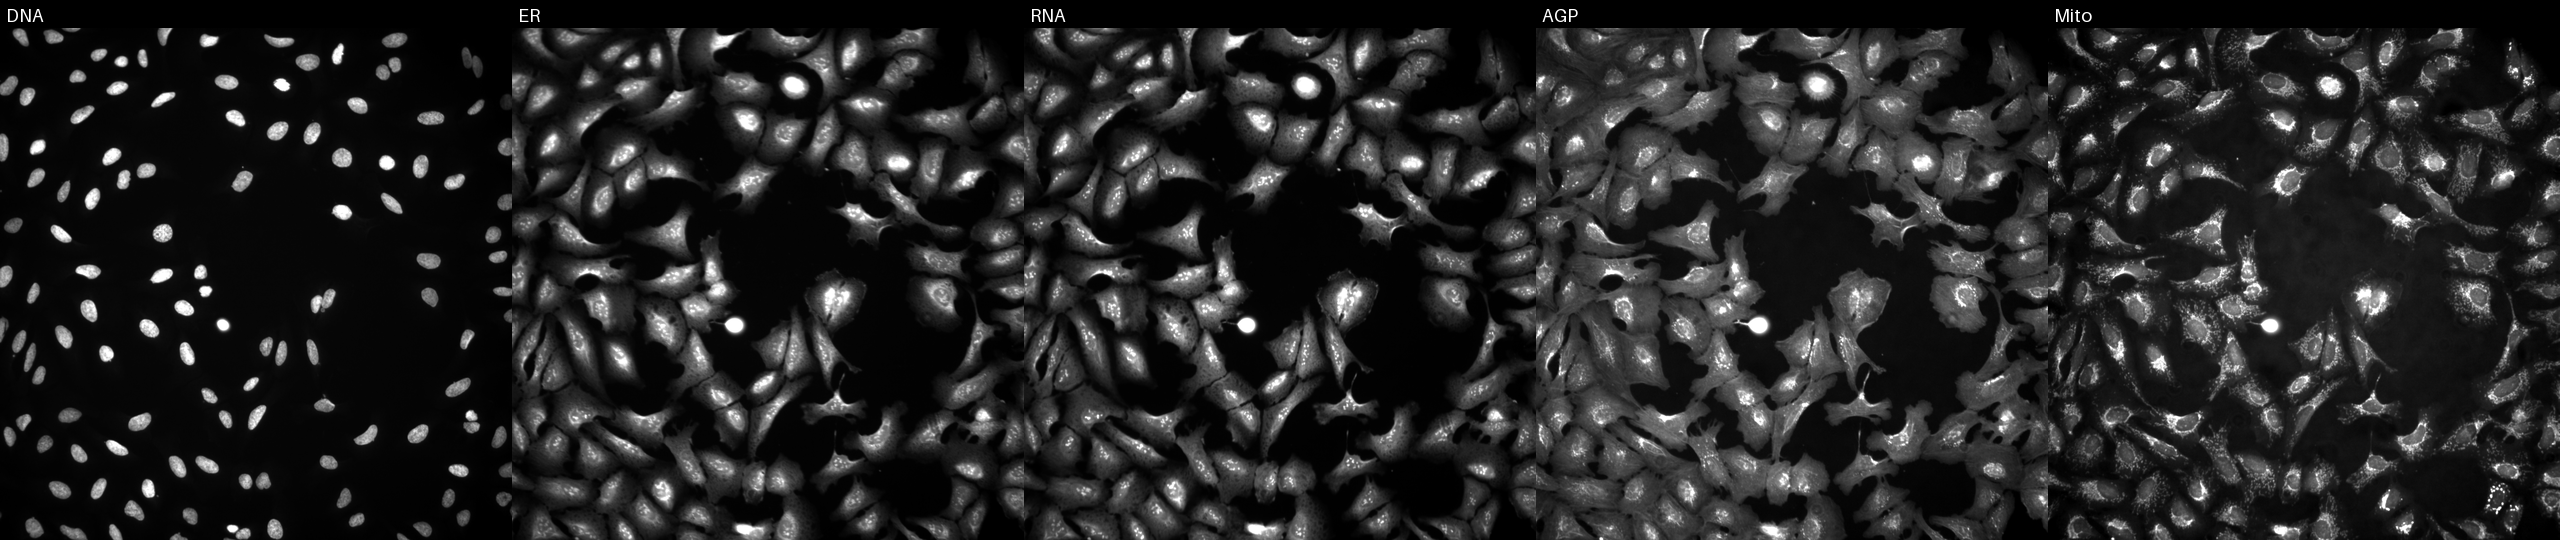
JUMP Cell Painting — ORF plate. U2OS cells transduced with an ORF construct for CNDP2 (JUMP id JCP2022_903423). The five panels, left to right, show DNA (nuclei); ER (endoplasmic reticulum); RNA (nucleoli and cytoplasmic RNA); AGP (actin cytoskeleton, Golgi, and plasma membrane); Mito (mitochondria). Source 4, plate BR00124787, well D09.